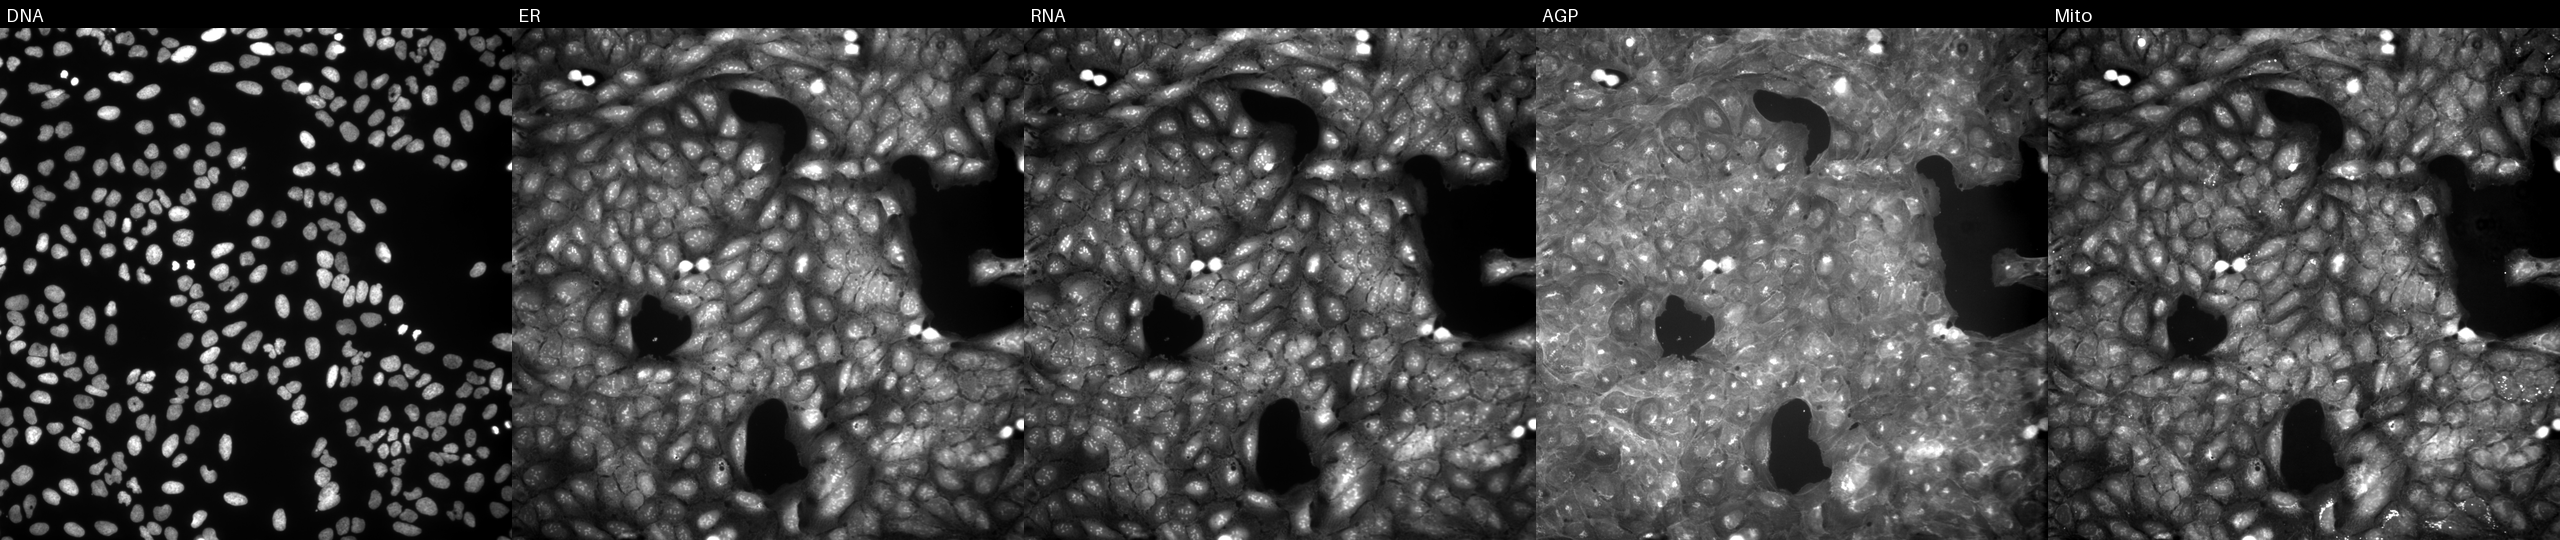
Five-channel Cell Painting image of U2OS cells perturbed with a small-molecule compound (InChIKey JXTFTIPJXBZCMA-UHFFFAOYSA-N) [SMILES: CCCCCCCNc1cc(O)n(-c2ccc(F)cc2)c1O] (JUMP id JCP2022_042818). Panels show, left to right, DNA, ER, RNA, AGP, and Mito. Source 9, plate GR00003381, well D29.